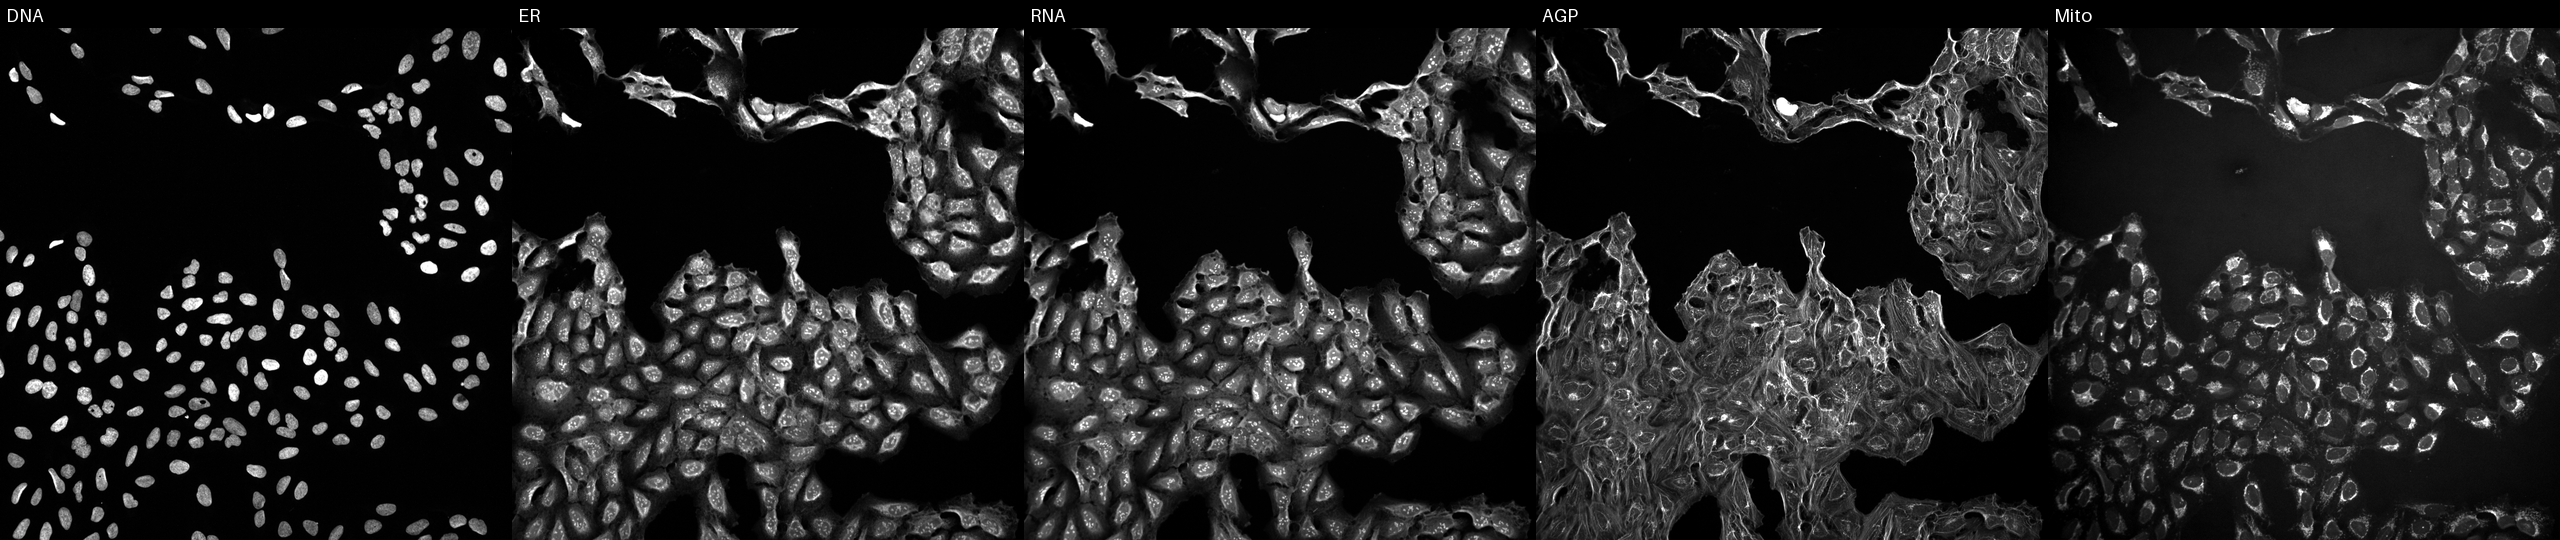
U2OS cells, Cell Painting assay, treated with a small-molecule compound (InChIKey YCYMCMYLORLIJX-UHFFFAOYSA-N) (JUMP id JCP2022_107658). Channels (left→right): Hoechst 33342, concanavalin A, SYTO 14, phalloidin and WGA, MitoTracker. Each panel is percentile-stretched 16-bit fluorescence.